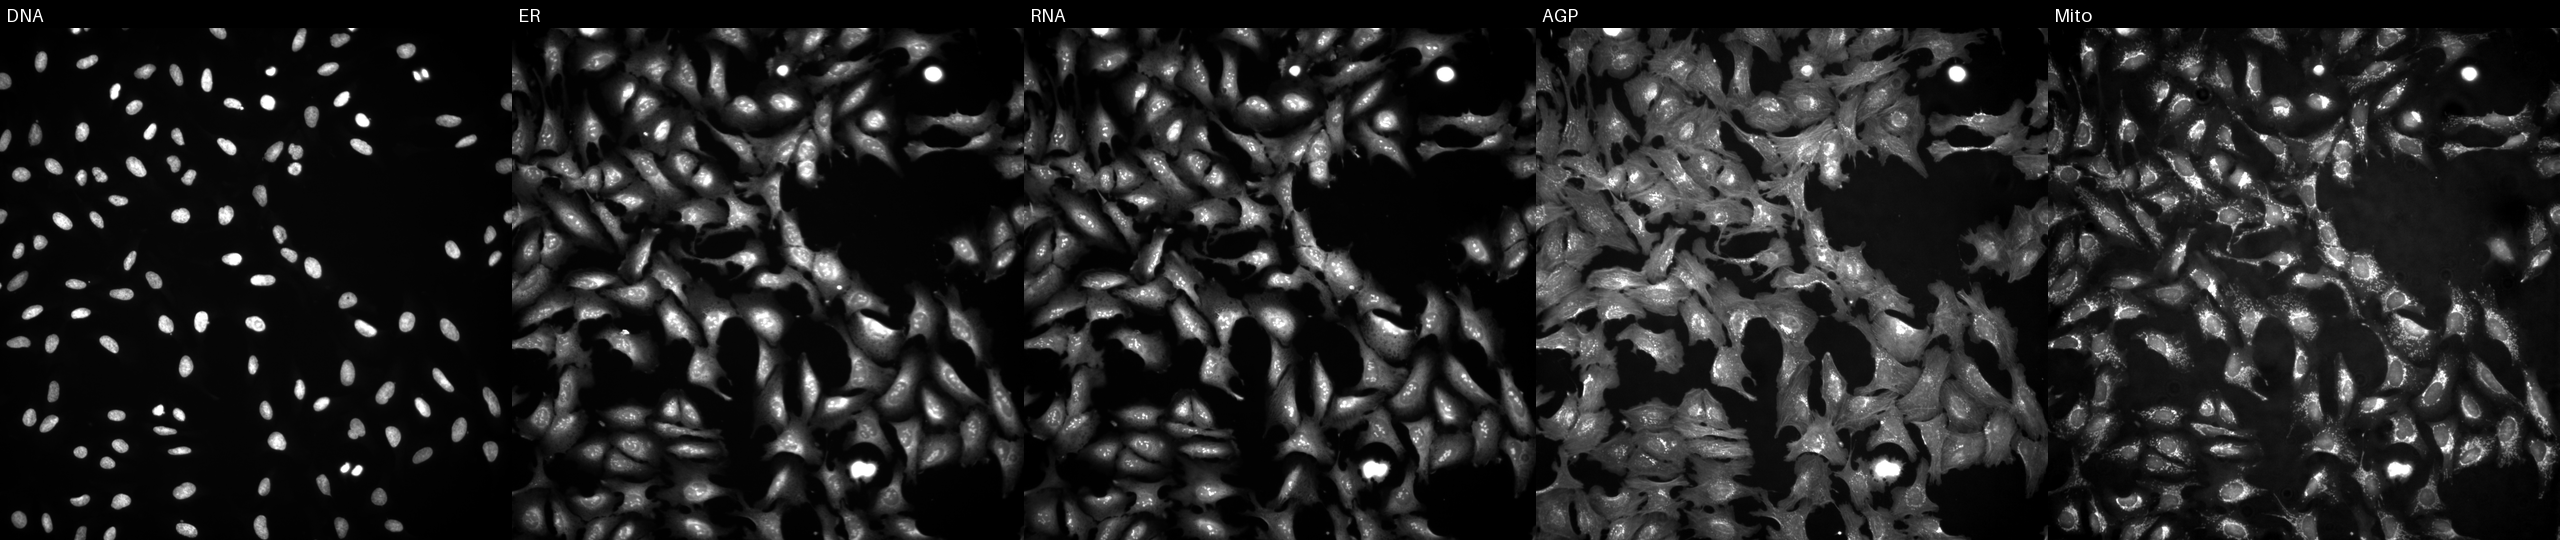
This image strip shows the five Cell Painting channels for a single field of U2OS cells overexpressing DAPK2 via ORF transduction. From left to right: DNA (nuclei); ER (endoplasmic reticulum); RNA (nucleoli and cytoplasmic RNA); AGP (actin cytoskeleton, Golgi, and plasma membrane); Mito (mitochondria).